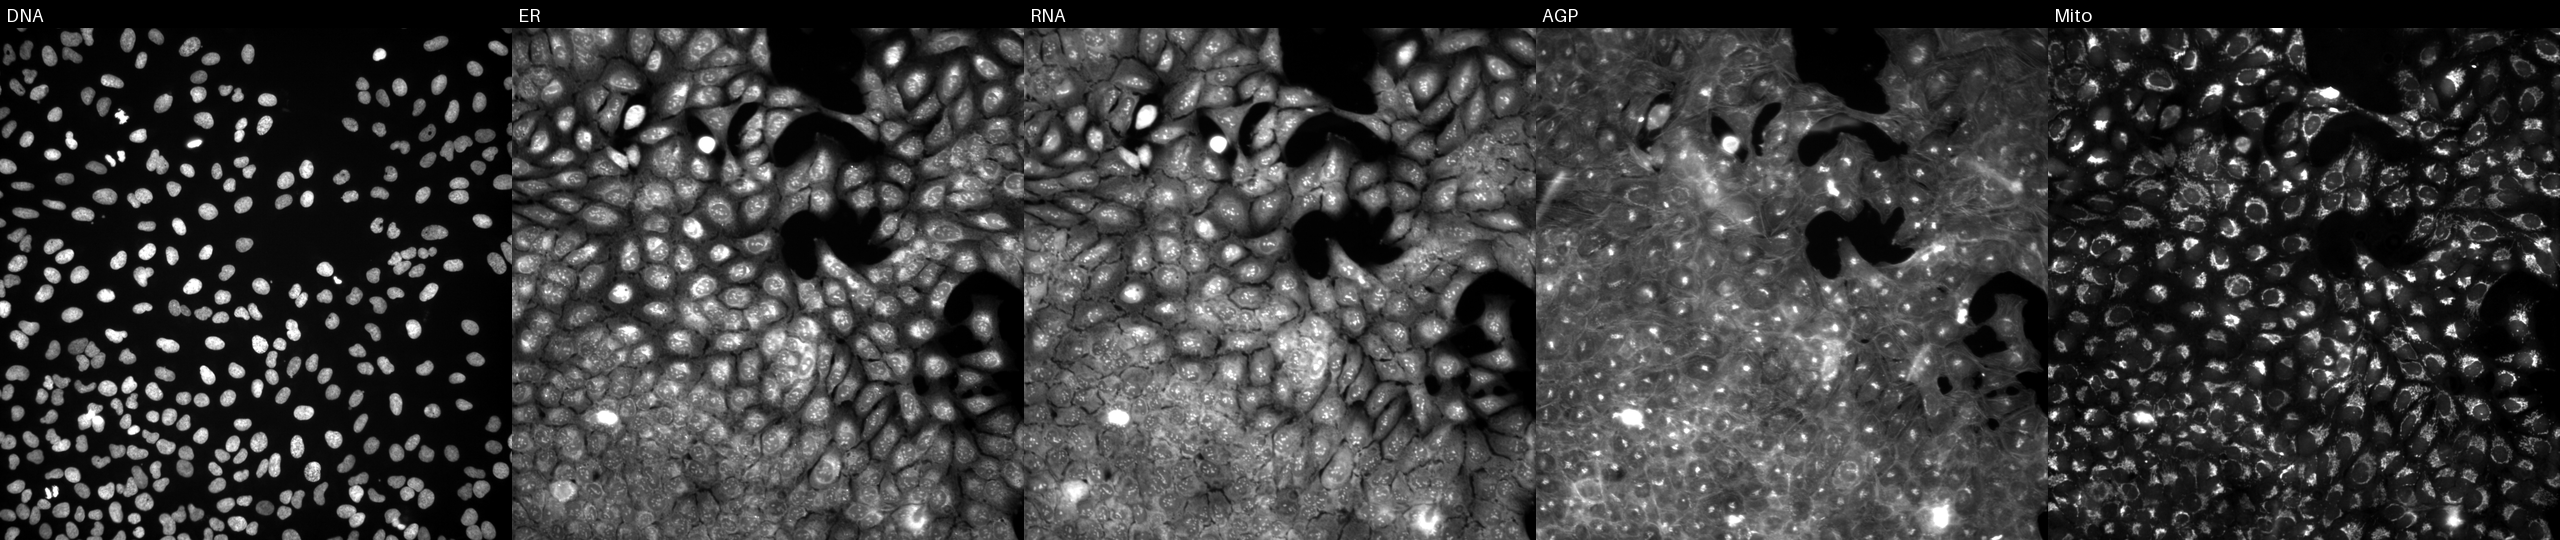
Channels (left→right): DNA, ER, RNA, AGP, and Mito. U2OS osteosarcoma cells treated with a small-molecule compound (InChIKey ZZCFEKCNAKAUQE-UHFFFAOYSA-N) (JUMP id JCP2022_116601). Cell Painting assay, JUMP-CP dataset.